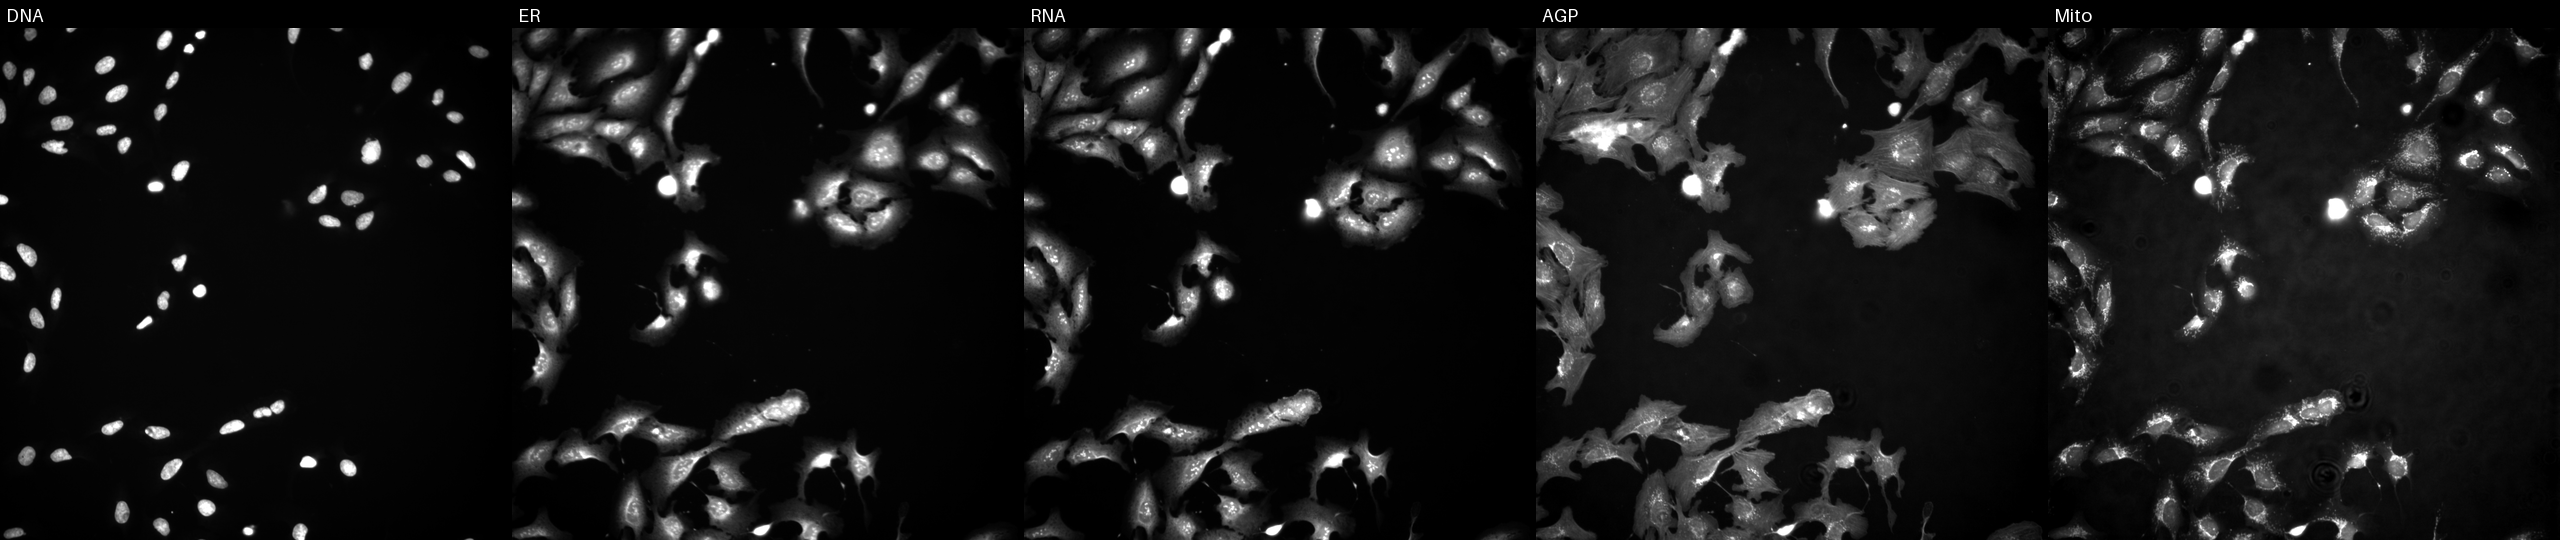
U2OS cells, Cell Painting assay, with PDGFRL overexpressed (ORF) (JUMP id JCP2022_913761). The five panels, left to right, show DNA, ER, RNA, AGP, and Mito. Each panel is percentile-stretched 16-bit fluorescence.